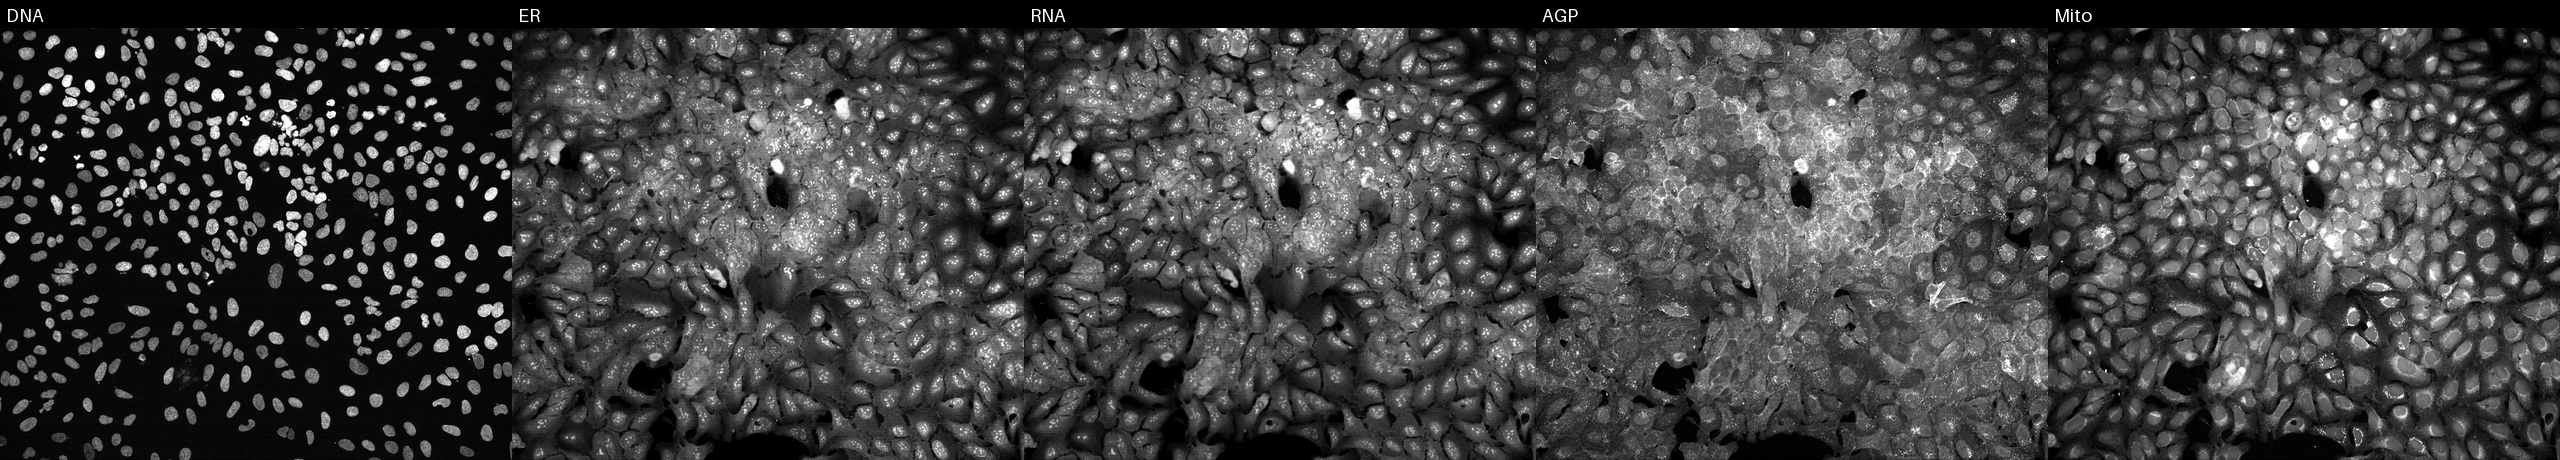
Five-channel Cell Painting image of U2OS cells following CRISPR knockout of GUSB. Panels show, left to right, Hoechst 33342, concanavalin A, SYTO 14, phalloidin and WGA, MitoTracker.